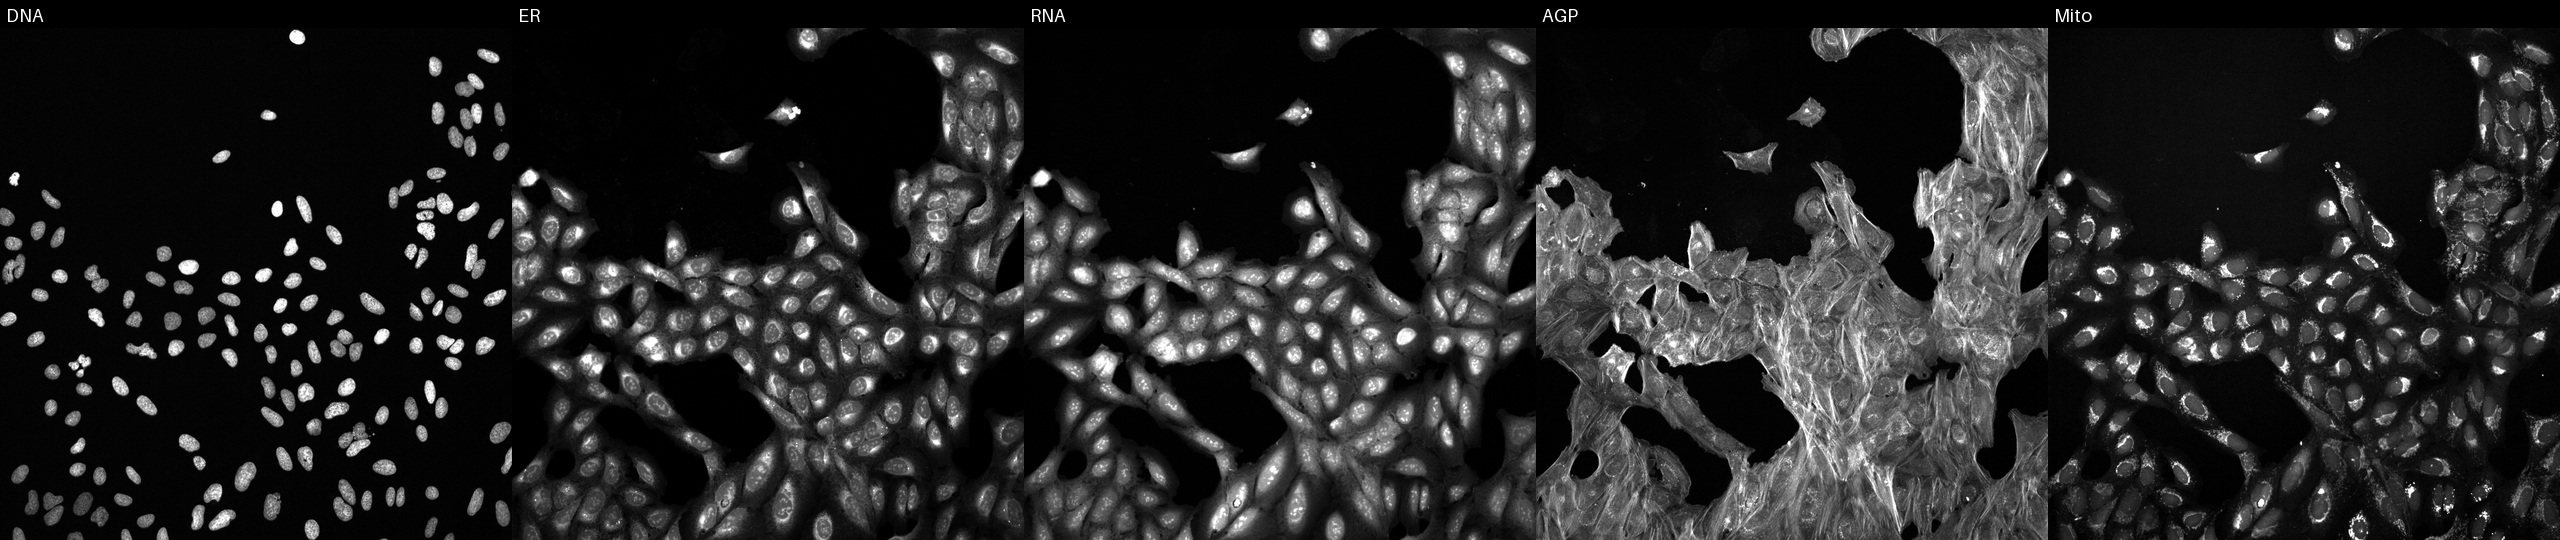
Five-channel Cell Painting image of U2OS cells perturbed with a small-molecule compound (JUMP id JCP2022_024547). Panels show, left to right, Hoechst 33342, concanavalin A, SYTO 14, phalloidin and WGA, MitoTracker.